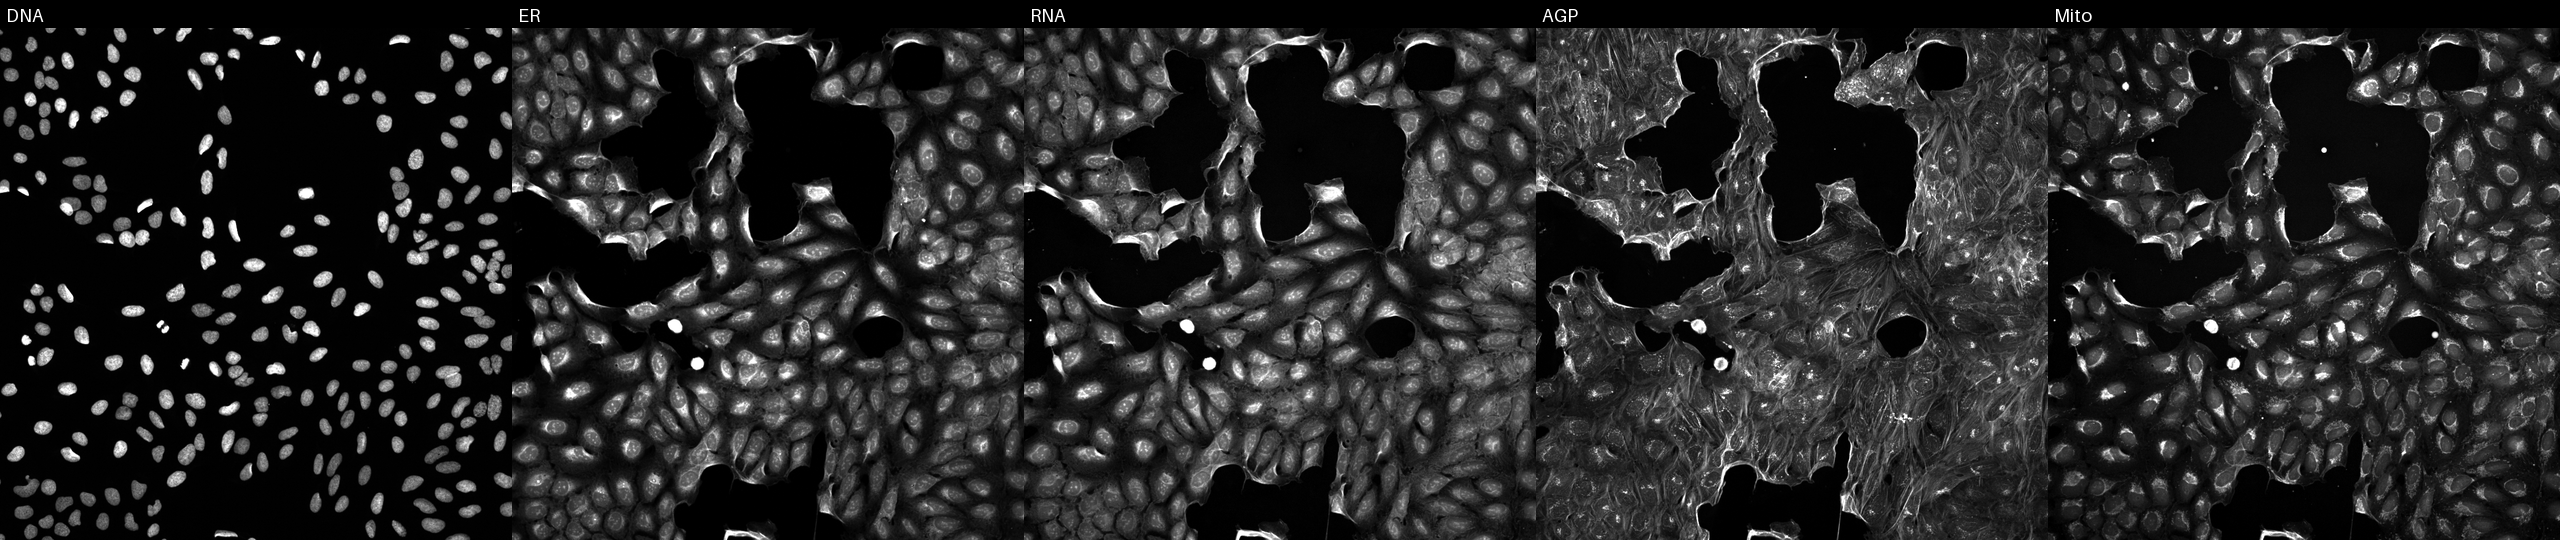
Panels show, left to right, Hoechst 33342, concanavalin A, SYTO 14, phalloidin and WGA, MitoTracker. U2OS osteosarcoma cells perturbed with a small-molecule compound (InChIKey JPGQOUSTVILISH-UHFFFAOYSA-N) (JUMP id JCP2022_041253). Cell Painting assay, JUMP-CP dataset.